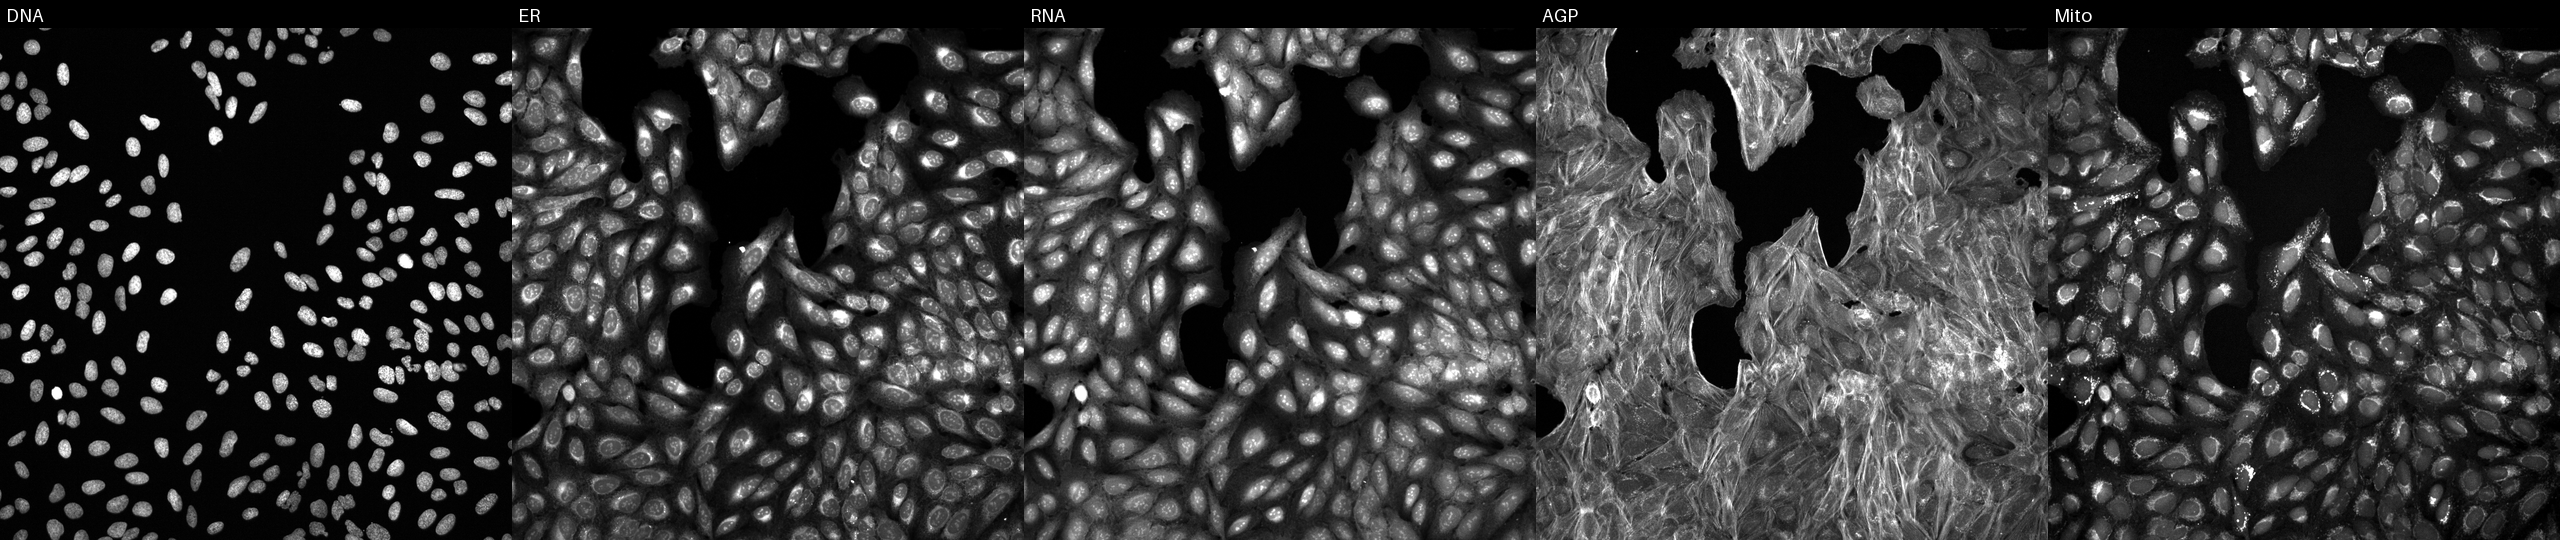
JUMP Cell Painting — TARGET2 plate. U2OS cells perturbed with a small-molecule compound. The five panels, left to right, show DNA (nuclei); ER (endoplasmic reticulum); RNA (nucleoli and cytoplasmic RNA); AGP (actin cytoskeleton, Golgi, and plasma membrane); Mito (mitochondria).